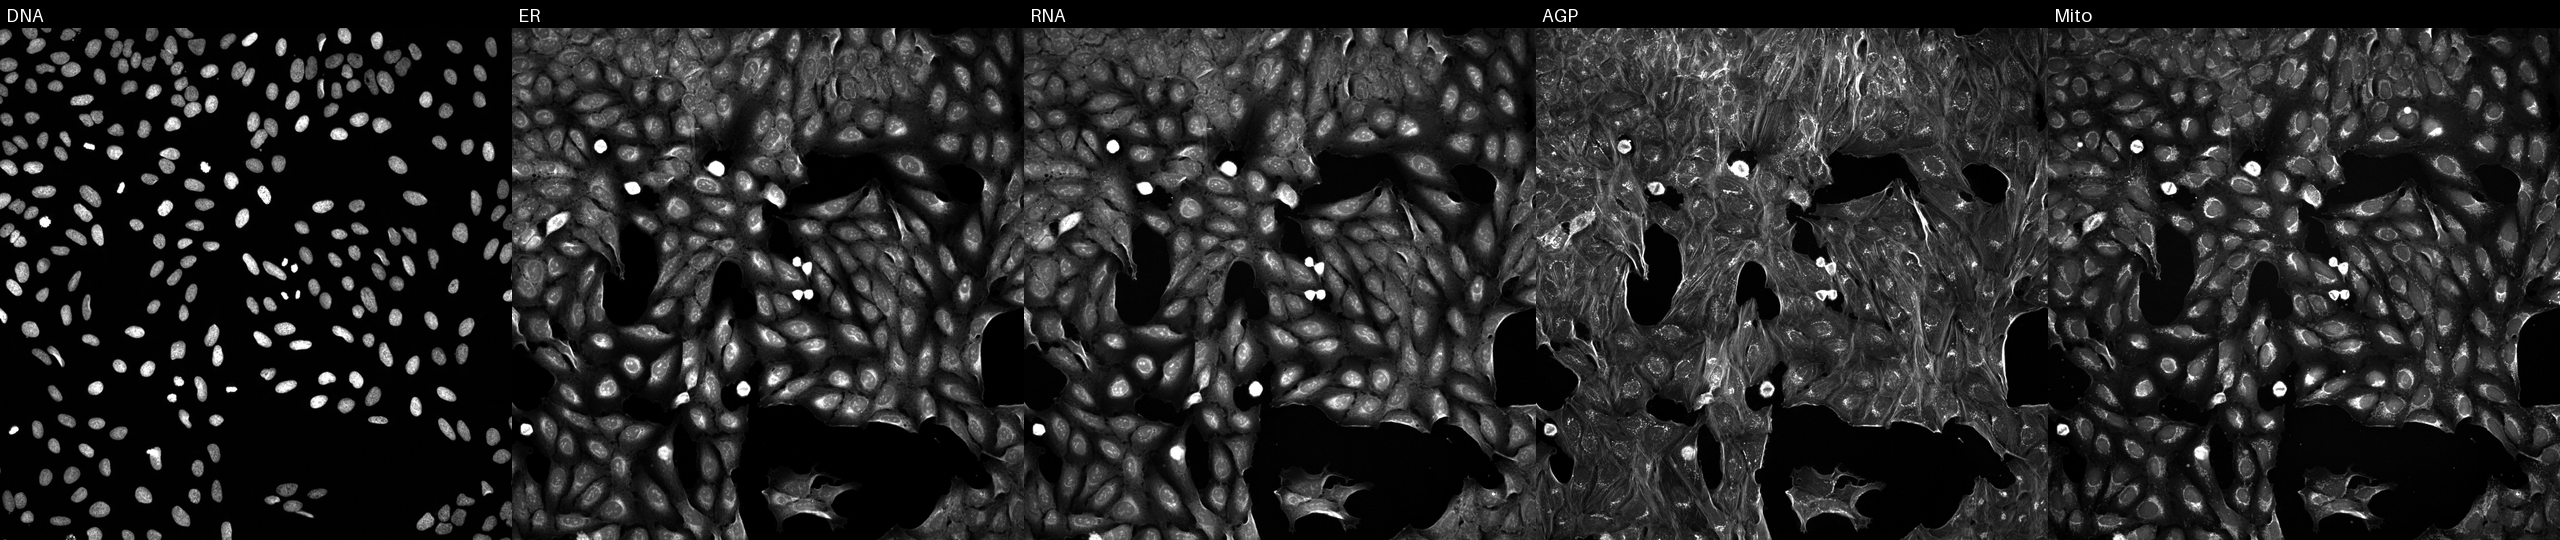
From left to right: DNA (nuclei); ER (endoplasmic reticulum); RNA (nucleoli and cytoplasmic RNA); AGP (actin cytoskeleton, Golgi, and plasma membrane); Mito (mitochondria). U2OS osteosarcoma cells perturbed with a small-molecule compound (InChIKey RAHBGWKEPAQNFF-UHFFFAOYSA-N) (JUMP id JCP2022_077046). Cell Painting assay, JUMP-CP dataset.